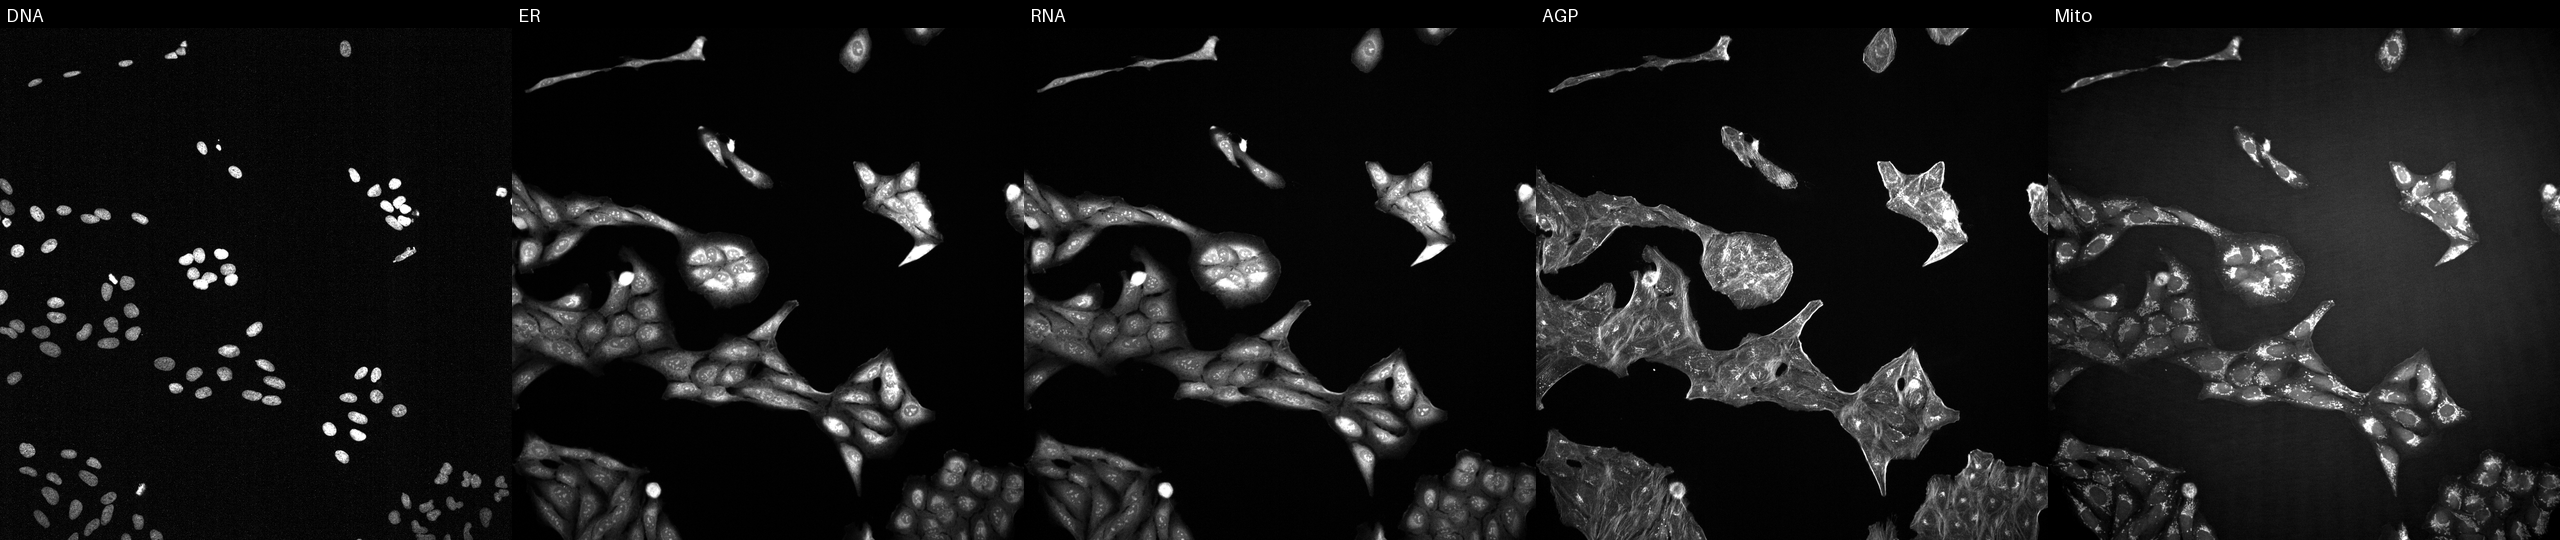
This image strip shows the five Cell Painting channels for a single field of U2OS cells treated with a small-molecule compound (InChIKey CDJNNOJINJAXPV-UHFFFAOYSA-N) [SMILES: Cc1cc(-c2nc(-c3ccc(OC(F)(F)F)cc3)no2)nn1Cc1ccnc(N2CCN(C3CC3)CC2)c1] (JUMP id JCP2022_010382). The five panels, left to right, show DNA, ER, RNA, AGP, and Mito.